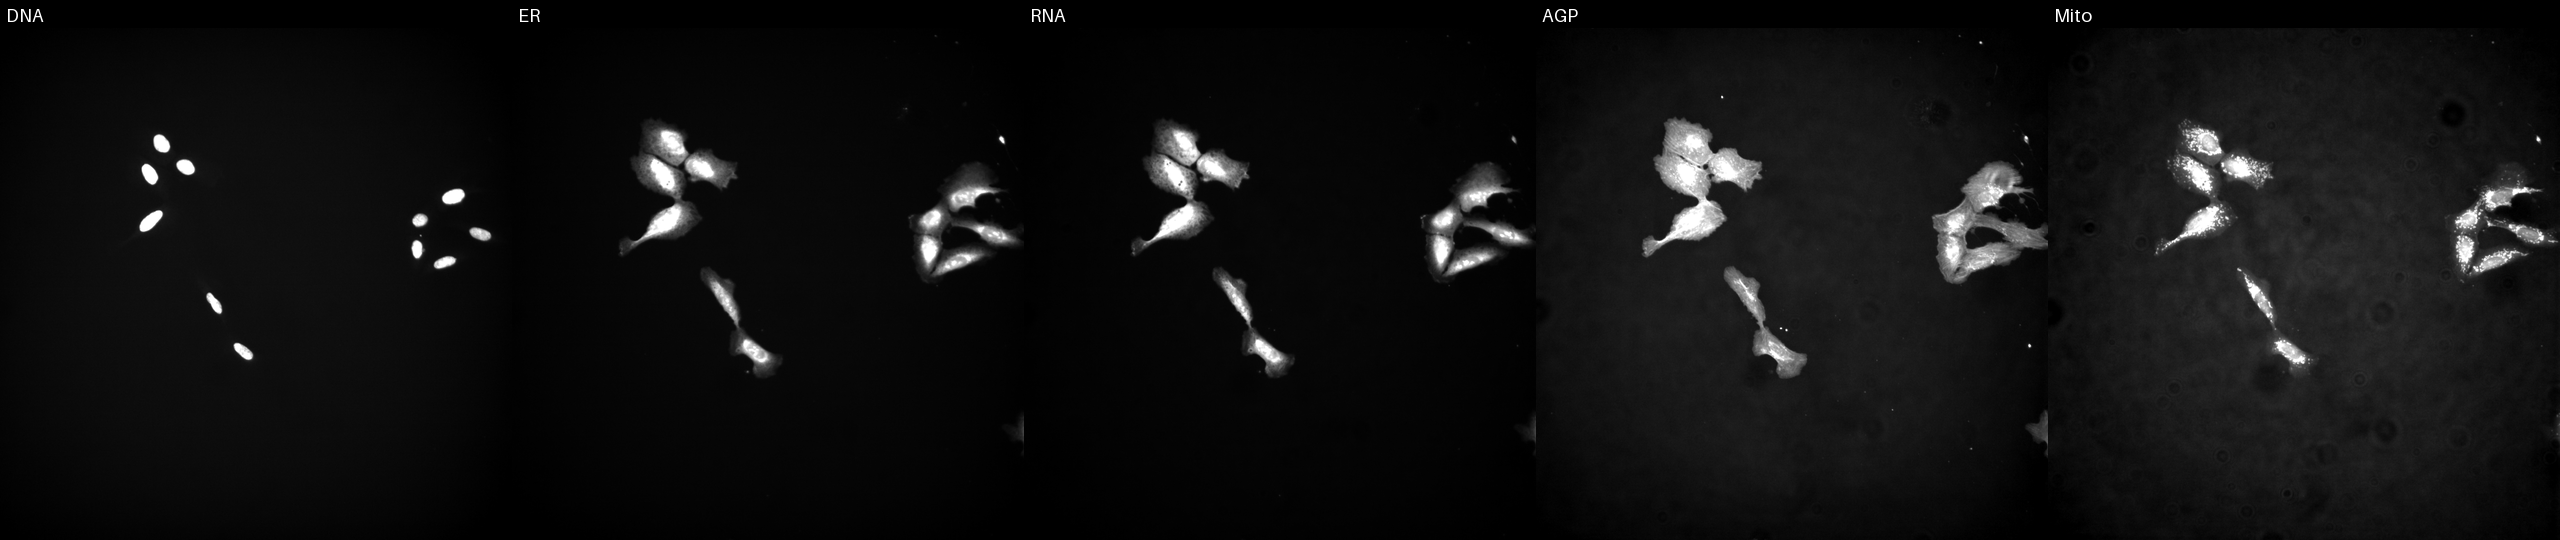
U2OS cells, Cell Painting assay, transduced with an ORF construct for N4BP2 (JUMP id JCP2022_908011). Panels show, left to right, DNA, ER, RNA, AGP, and Mito. Each panel is percentile-stretched 16-bit fluorescence.